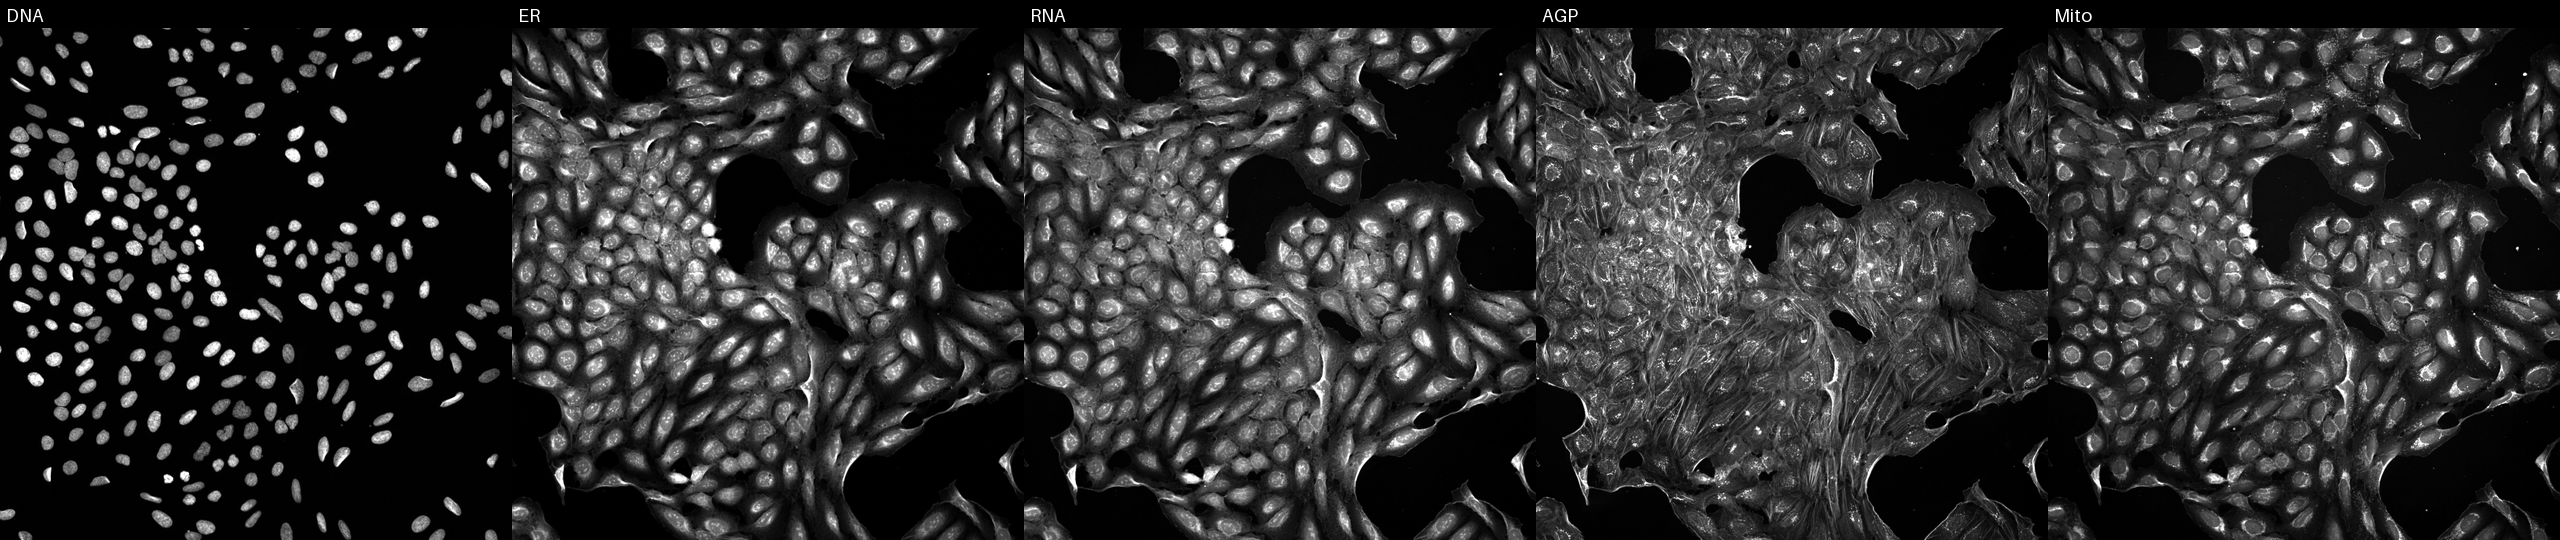
U2OS cells, Cell Painting assay, treated with DMSO vehicle only (negative control) (JUMP id JCP2022_033924). Panels show, left to right, DNA, ER, RNA, AGP, and Mito. Each panel is percentile-stretched 16-bit fluorescence.